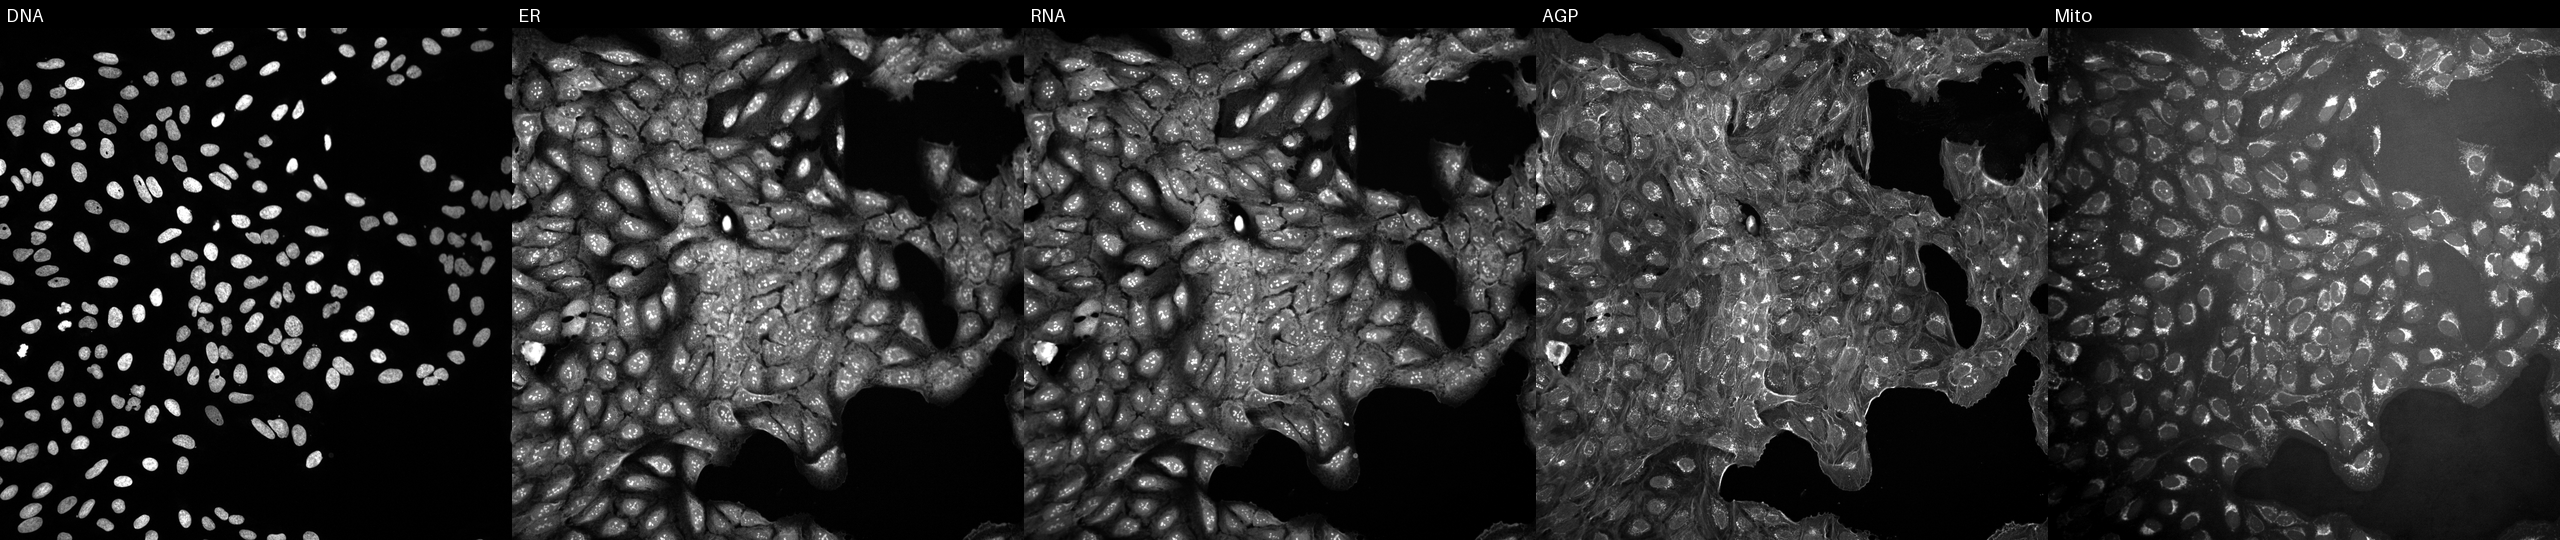
Five-channel Cell Painting image of U2OS cells untreated (empty-well control) (JUMP id JCP2022_999999). The five panels, left to right, show DNA, ER, RNA, AGP, and Mito.